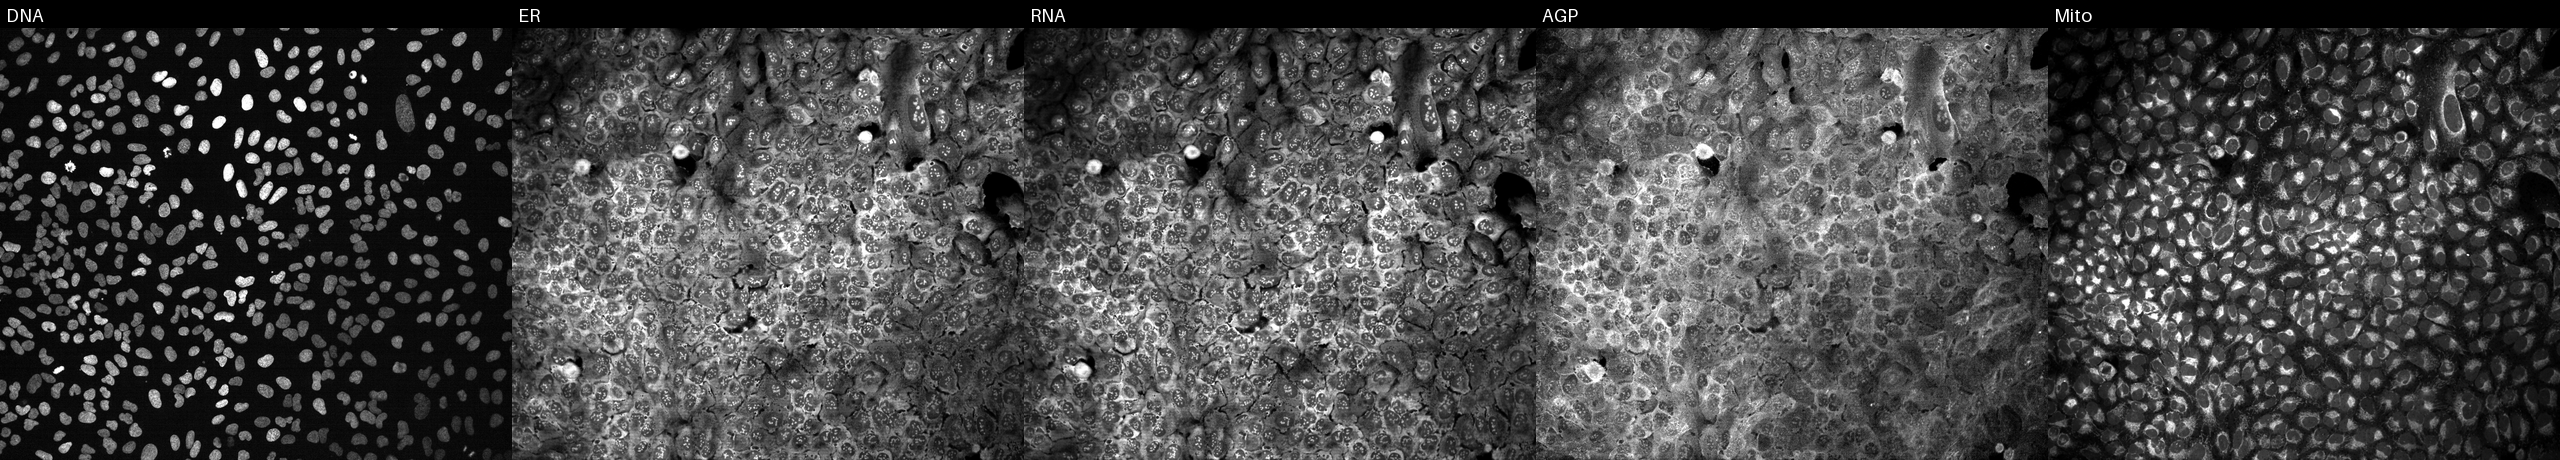
JUMP Cell Painting — CRISPR plate. U2OS cells following CRISPR knockout of ARL4A (JUMP id JCP2022_800587). Panels show, left to right, DNA (nuclei); ER (endoplasmic reticulum); RNA (nucleoli and cytoplasmic RNA); AGP (actin cytoskeleton, Golgi, and plasma membrane); Mito (mitochondria). Source 13, plate CP-CC9-R3-02, well O22.